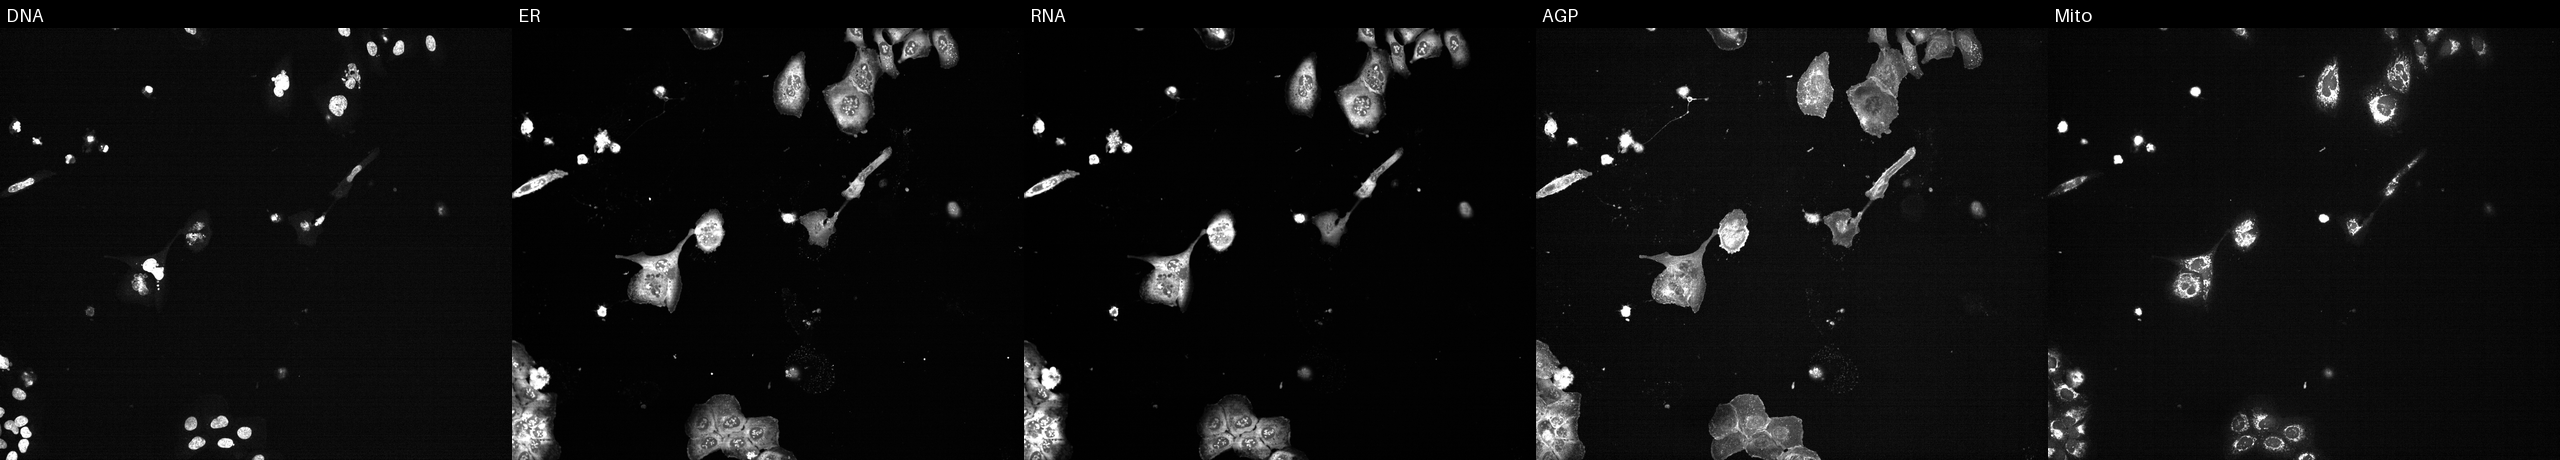
This image strip shows the five Cell Painting channels for a single field of U2OS cells with PLK1 knocked out by CRISPR (positive control). Panels show, left to right, Hoechst 33342, concanavalin A, SYTO 14, phalloidin and WGA, MitoTracker.